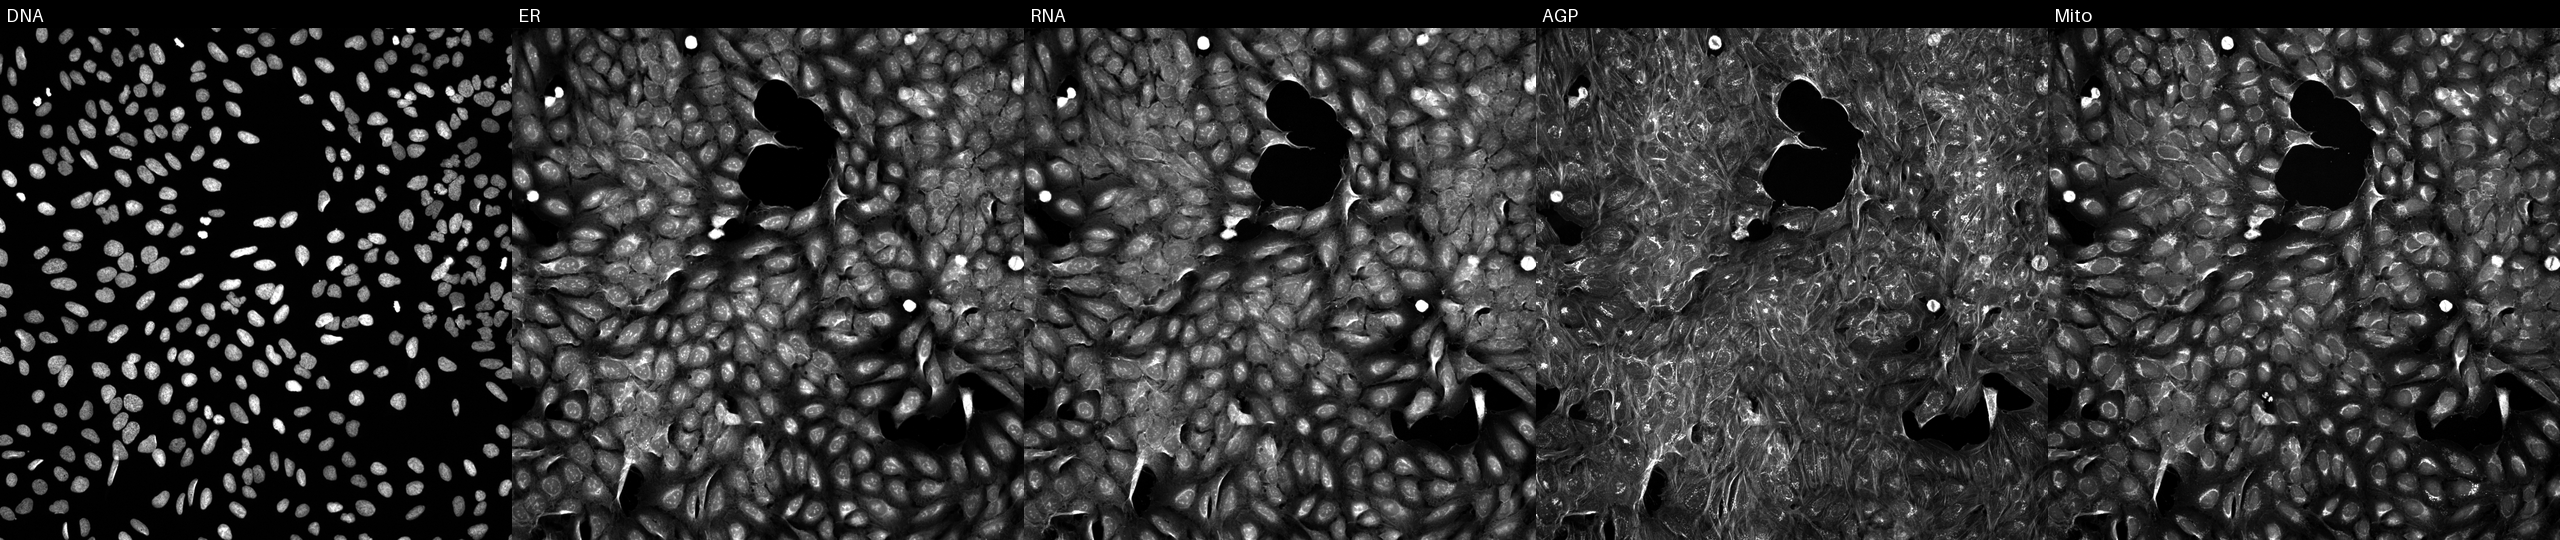
High-content fluorescence microscopy (Cell Painting). Cell line: U2OS. Perturbation: treated with a small-molecule compound (InChIKey DEYAFXYINFMGLD-UHFFFAOYSA-N) [SMILES: Cc1c[nH]c(=NC(O)c2cc(O)n(-c3ccc(F)c(C)c3)c2)[nH]1]. Channels (left→right): DNA (nuclei); ER (endoplasmic reticulum); RNA (nucleoli and cytoplasmic RNA); AGP (actin cytoskeleton, Golgi, and plasma membrane); Mito (mitochondria). Source 5, plate APTJUM106, well P05.